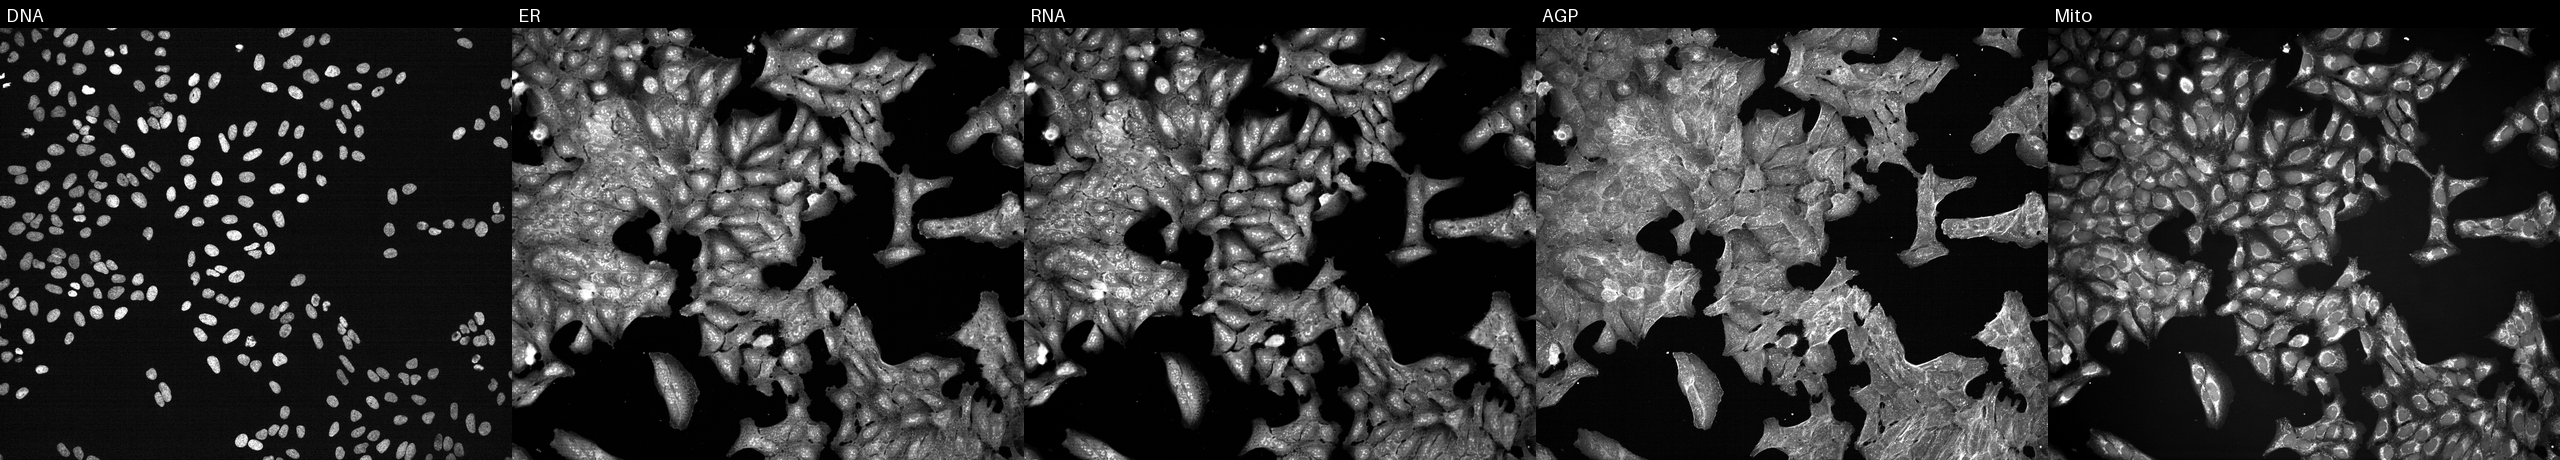
Channels (left→right): DNA (nuclei); ER (endoplasmic reticulum); RNA (nucleoli and cytoplasmic RNA); AGP (actin cytoskeleton, Golgi, and plasma membrane); Mito (mitochondria). U2OS osteosarcoma cells perturbed with a small-molecule compound (JUMP id JCP2022_047559). Cell Painting assay, JUMP-CP dataset. Source 7, plate CP3-SC1-25, well B21.